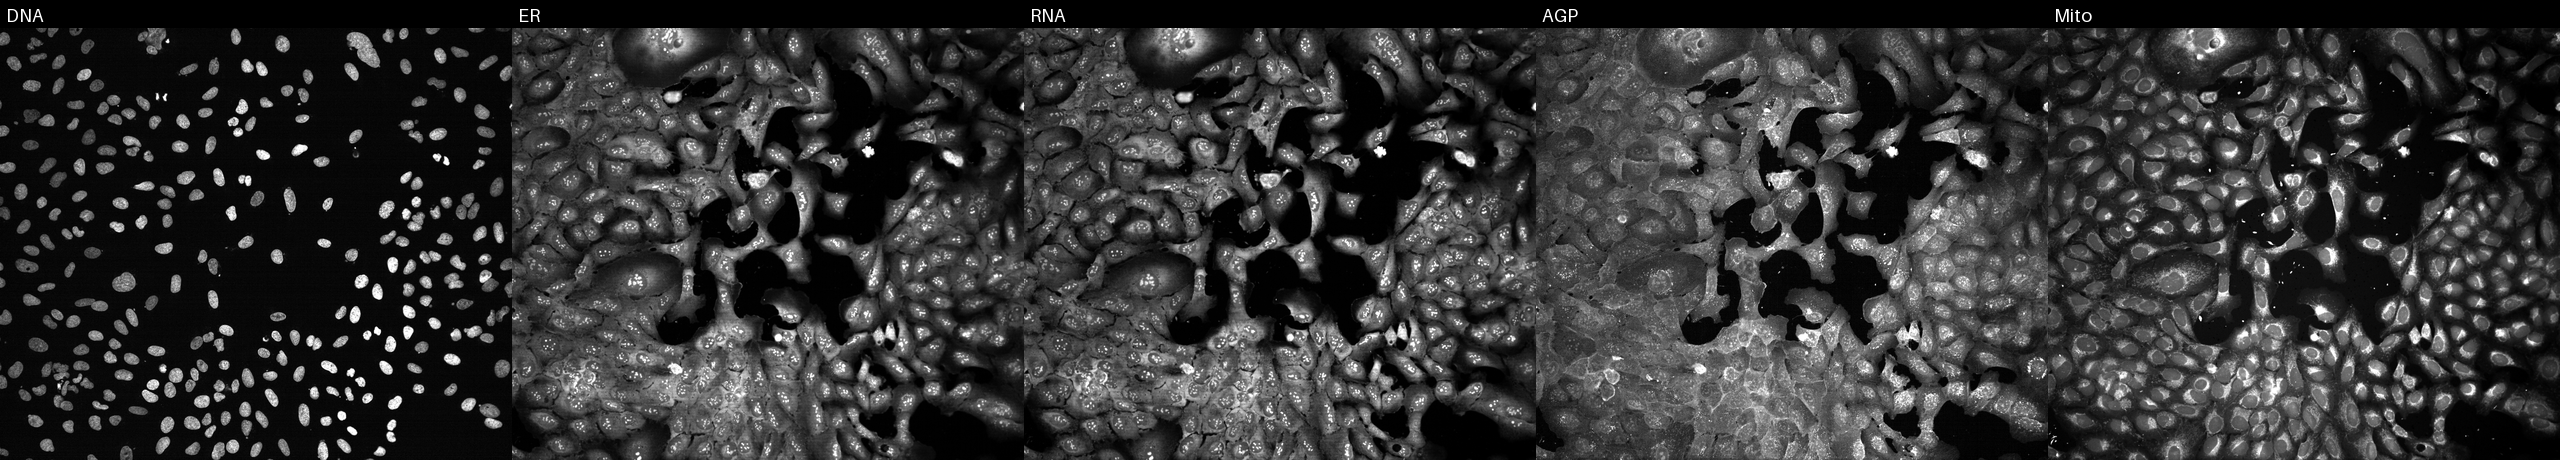
Channels (left→right): DNA (nuclei); ER (endoplasmic reticulum); RNA (nucleoli and cytoplasmic RNA); AGP (actin cytoskeleton, Golgi, and plasma membrane); Mito (mitochondria). U2OS osteosarcoma cells following CRISPR knockout of GJA5. Cell Painting assay, JUMP-CP dataset.